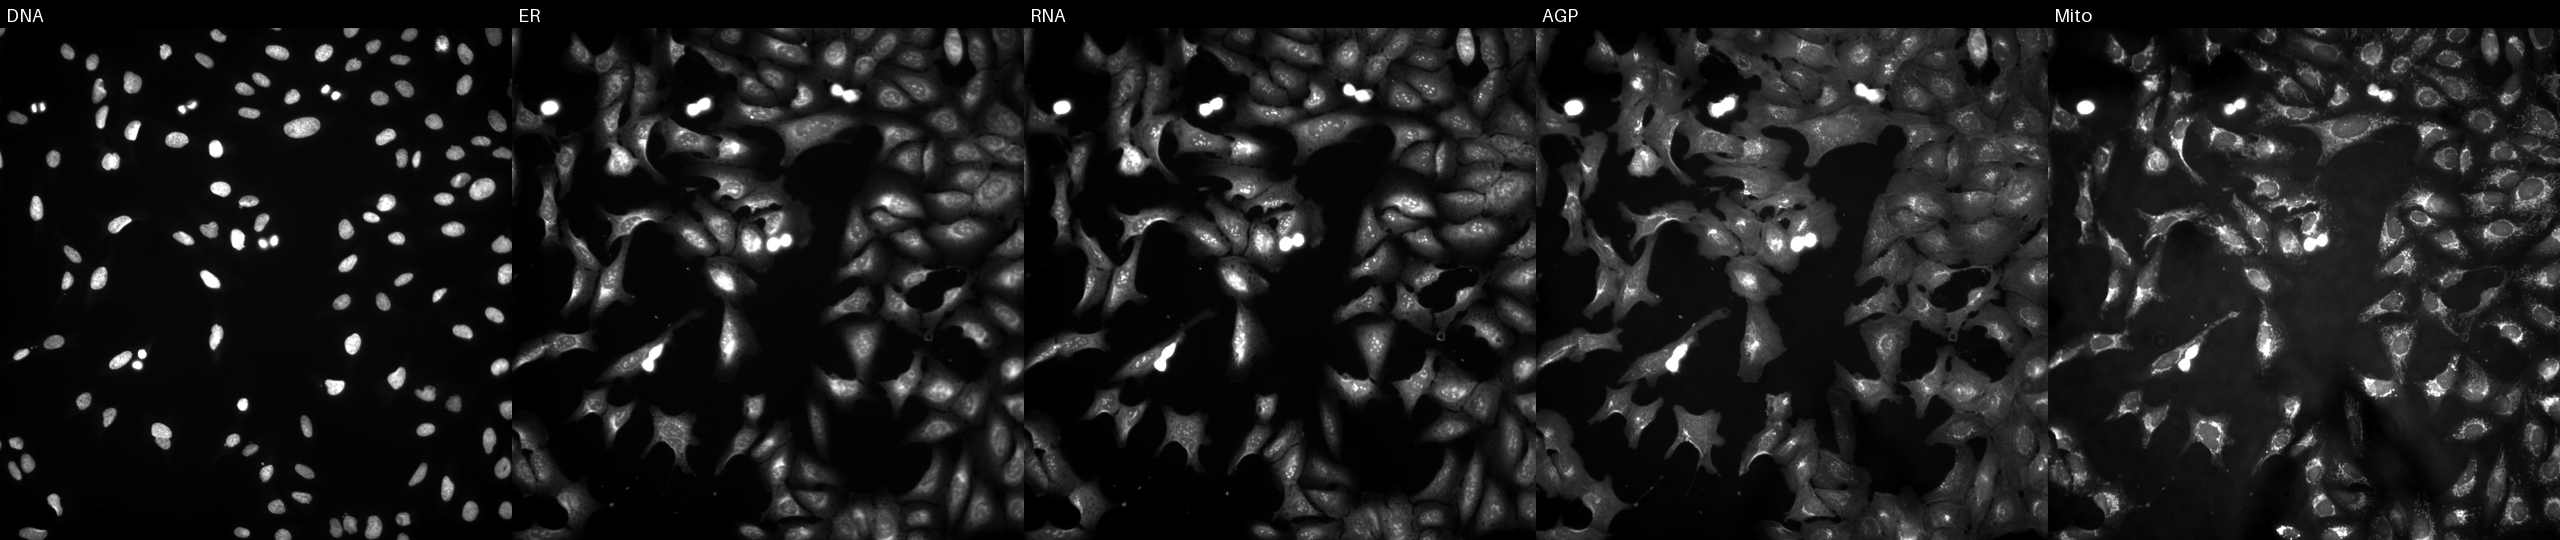
High-content fluorescence microscopy (Cell Painting). Cell line: U2OS. Perturbation: in an empty control well (no perturbation) (JUMP id JCP2022_999999). Channels (left→right): DNA (nuclei); ER (endoplasmic reticulum); RNA (nucleoli and cytoplasmic RNA); AGP (actin cytoskeleton, Golgi, and plasma membrane); Mito (mitochondria). Source 4, plate BR00121543, well O22.